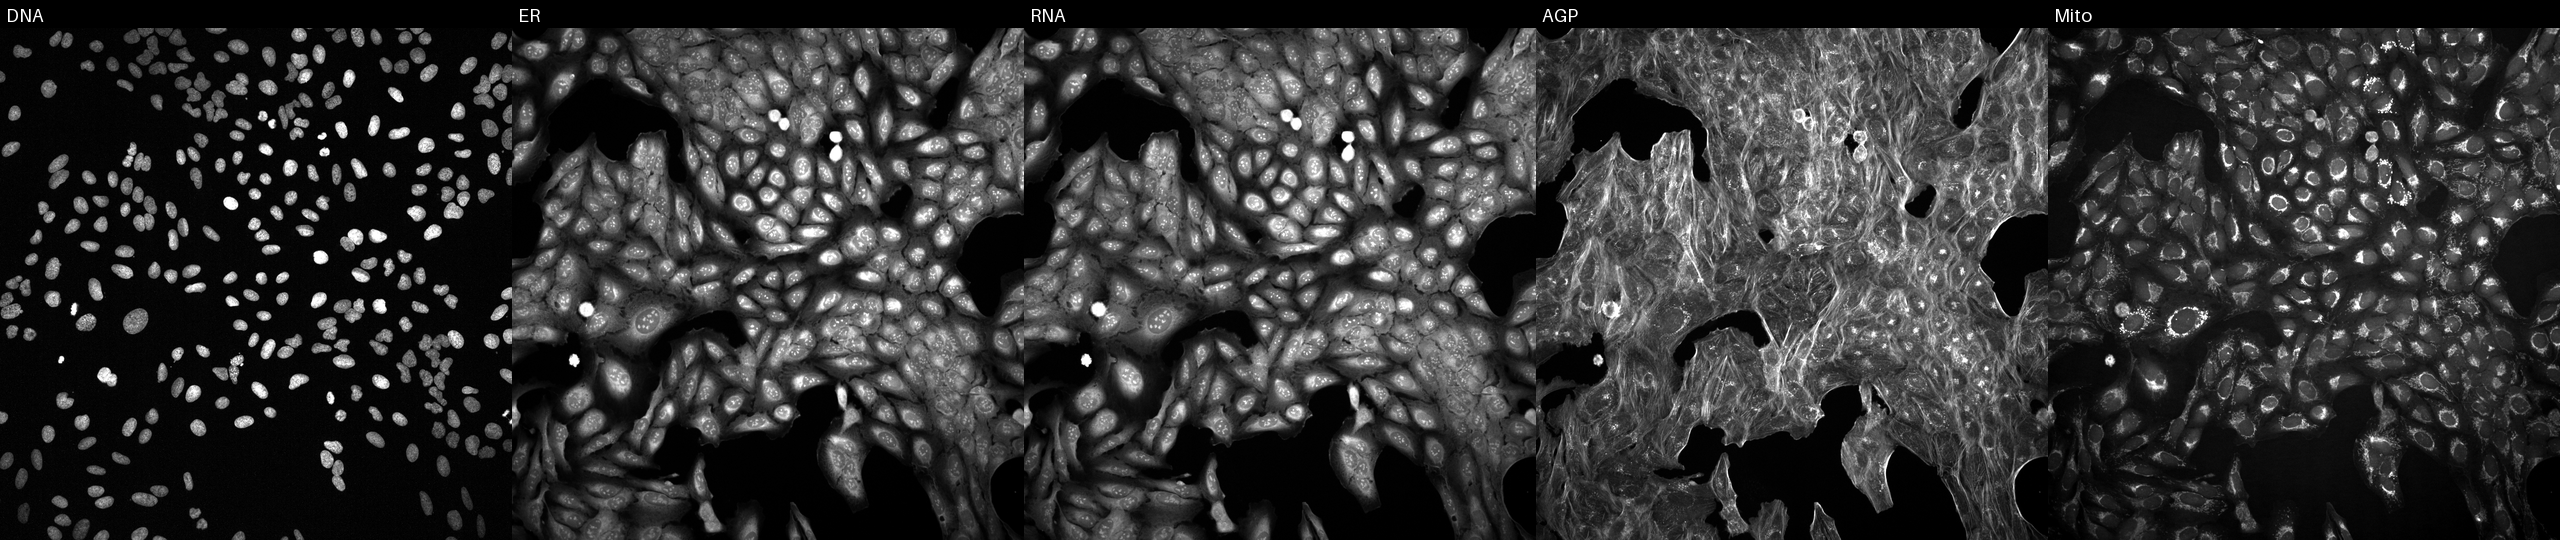
Five-channel Cell Painting image of U2OS cells perturbed with a small-molecule compound (InChIKey AAMBUGGVCSREOV-UHFFFAOYSA-N) (JUMP id JCP2022_000100). From left to right: DNA (nuclei); ER (endoplasmic reticulum); RNA (nucleoli and cytoplasmic RNA); AGP (actin cytoskeleton, Golgi, and plasma membrane); Mito (mitochondria). Source 2, plate 1053601763, well K11.